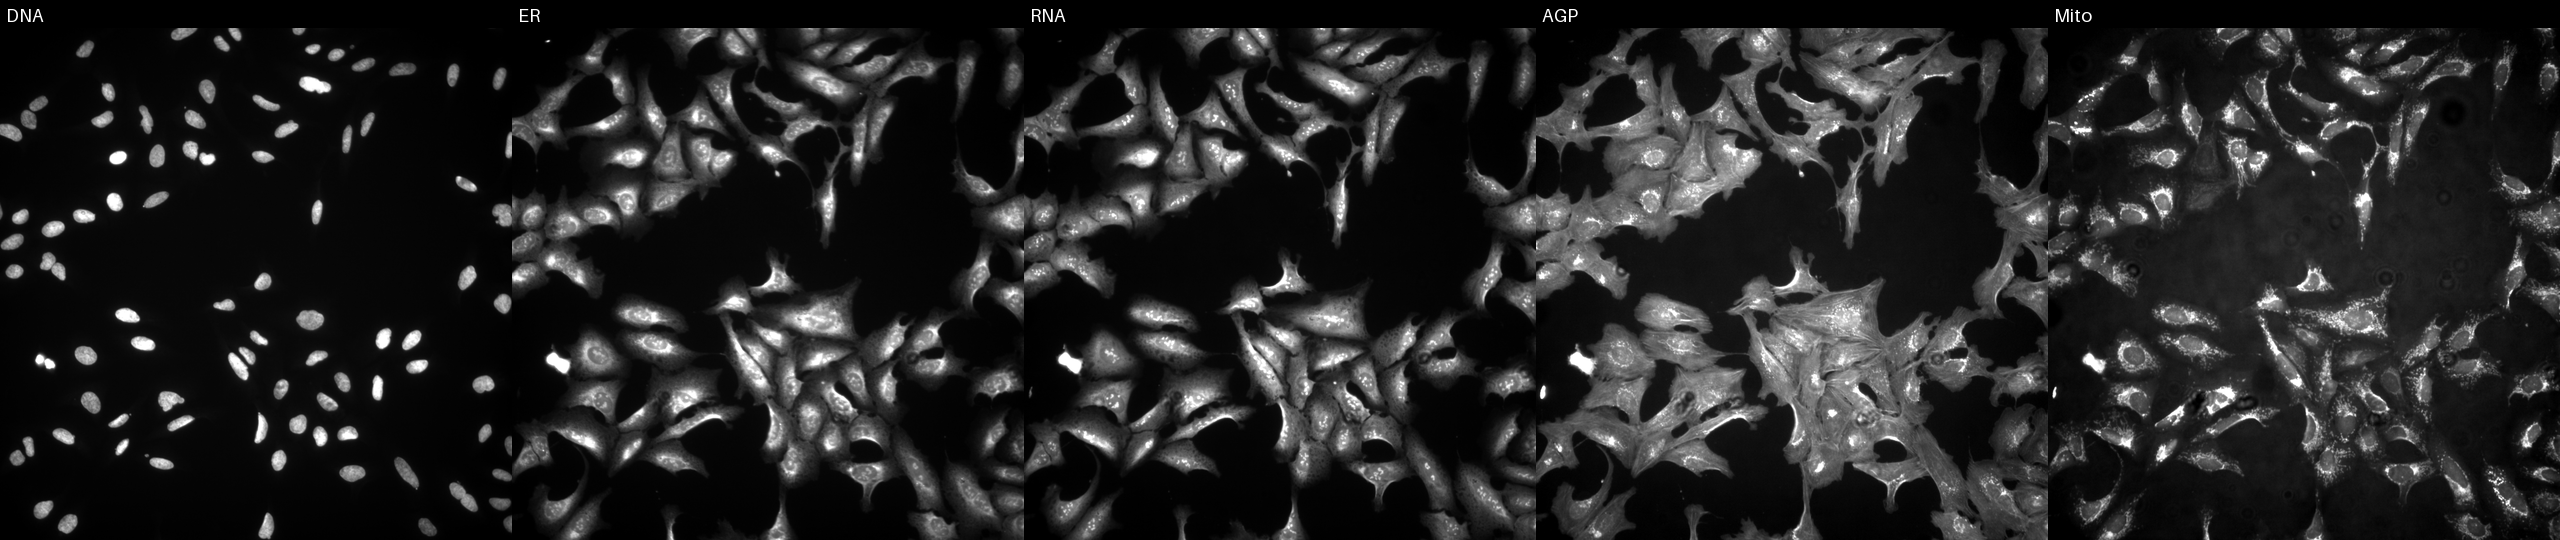
This image strip shows the five Cell Painting channels for a single field of U2OS cells transduced with an ORF construct for CXorf58. Channels (left→right): Hoechst 33342, concanavalin A, SYTO 14, phalloidin and WGA, MitoTracker. Source 4, plate BR00123509, well E24.